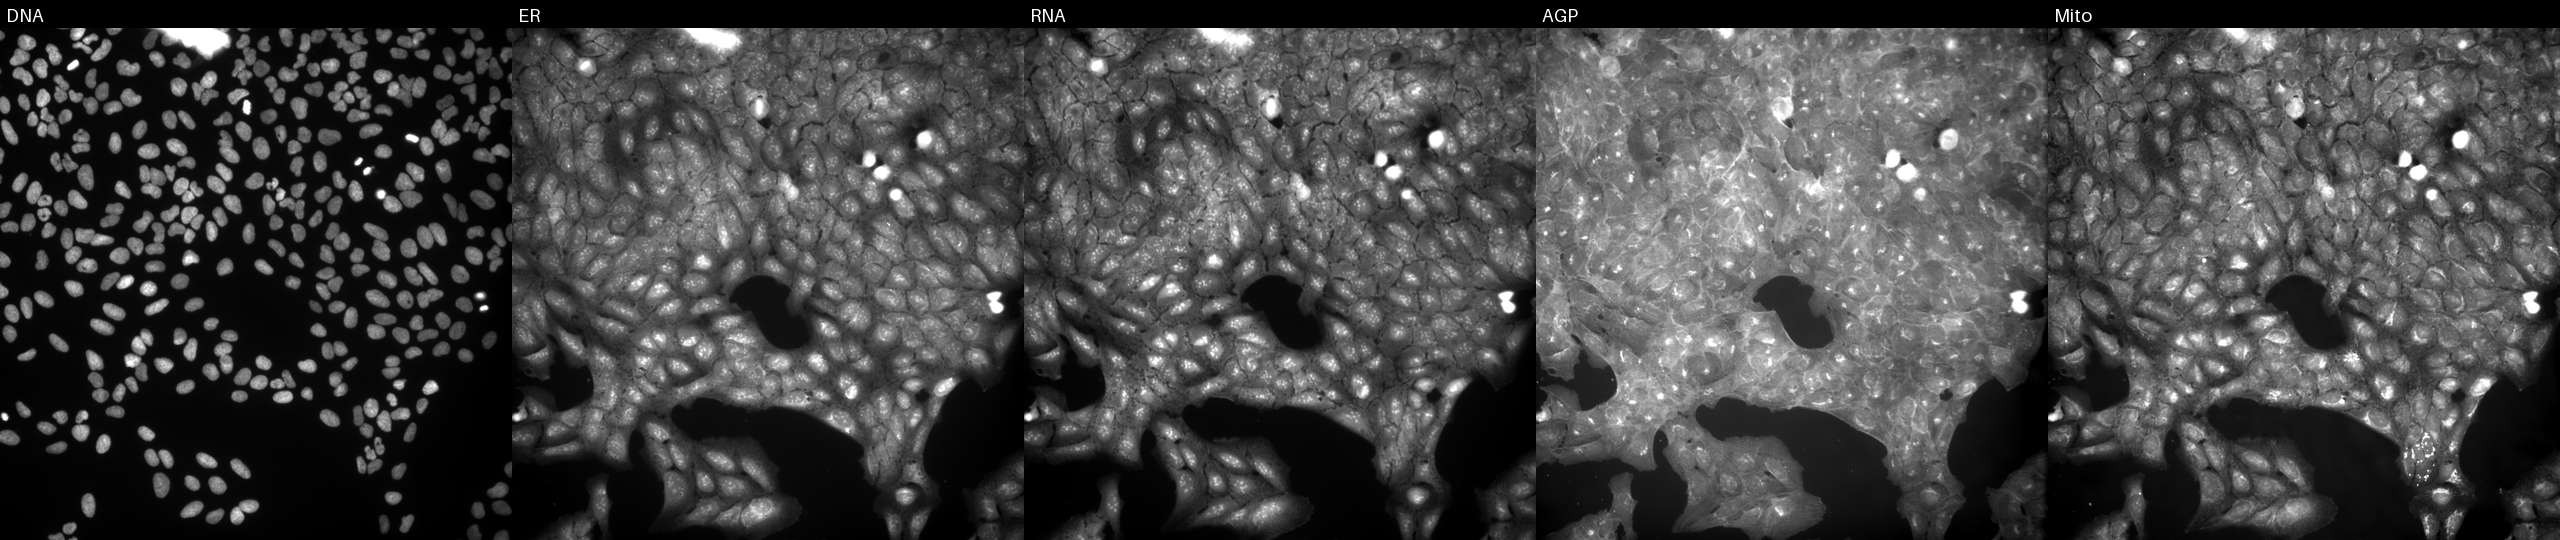
Panels show, left to right, DNA, ER, RNA, AGP, and Mito. U2OS osteosarcoma cells perturbed with a small-molecule compound (JUMP id JCP2022_109952). Cell Painting assay, JUMP-CP dataset. Source 9, plate GR00003381, well E36.